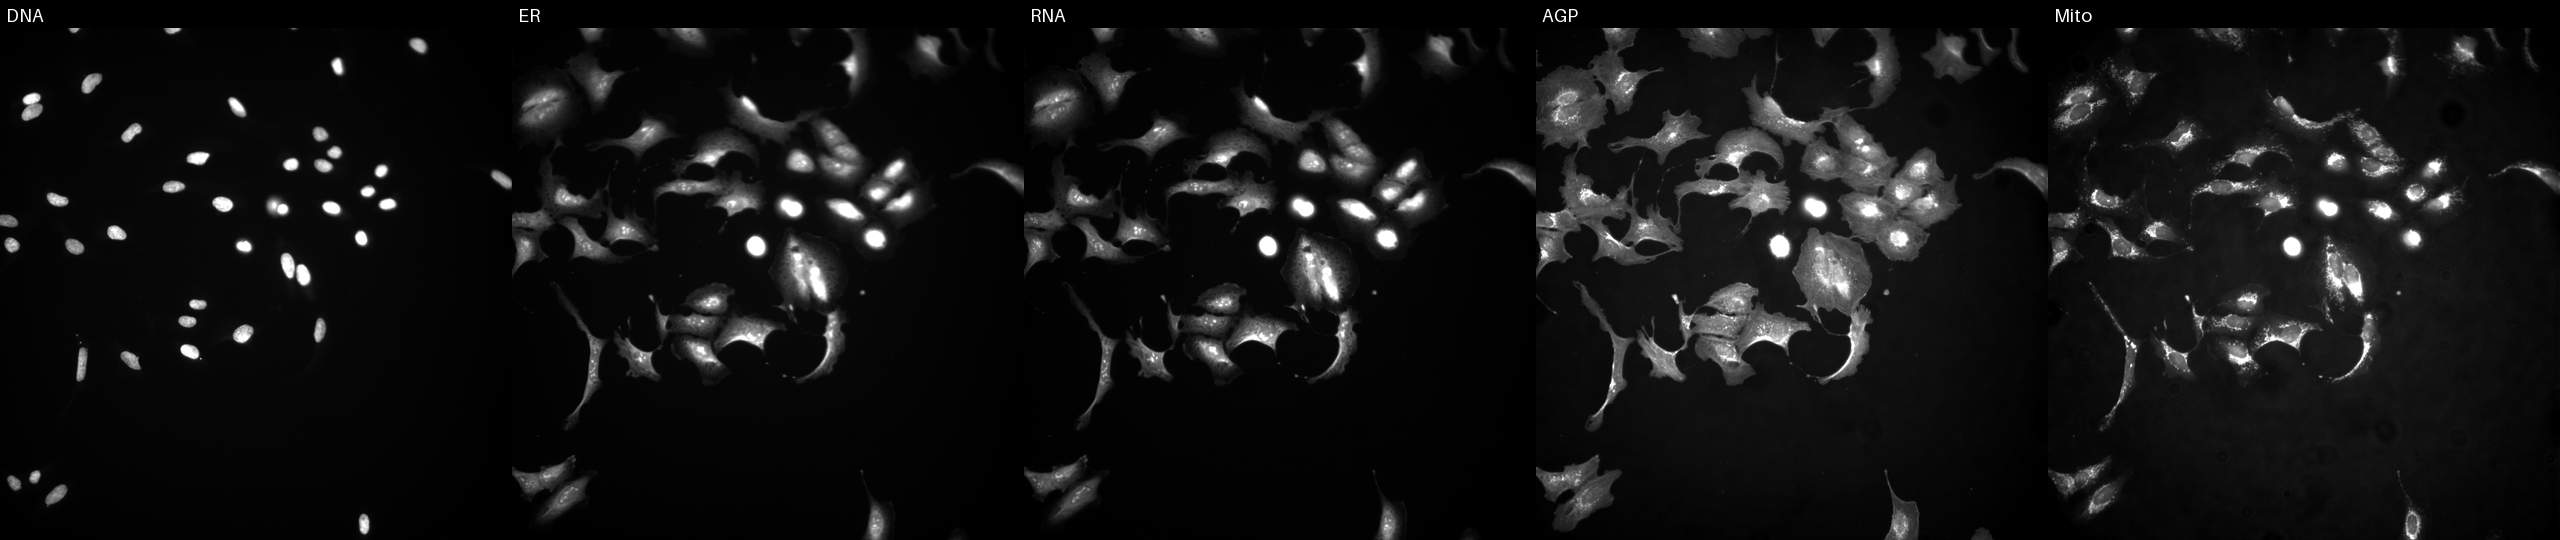
This image strip shows the five Cell Painting channels for a single field of U2OS cells overexpressing NR1H3 via ORF transduction (JUMP id JCP2022_902154). Channels (left→right): DNA, ER, RNA, AGP, and Mito. Source 4, plate BR00117035, well C21.